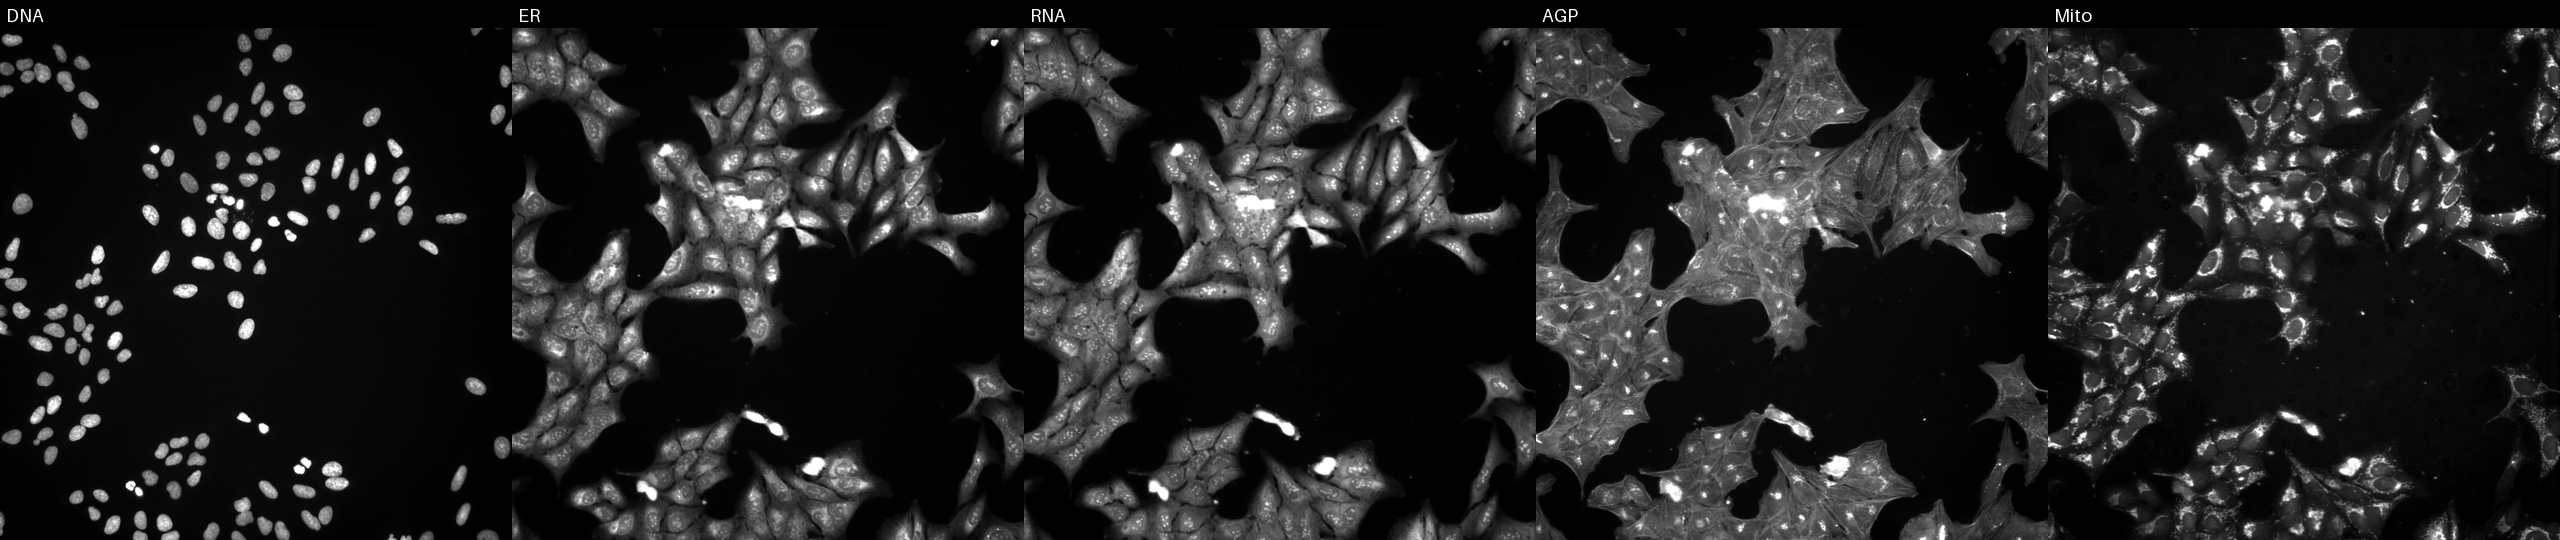
JUMP Cell Painting — TARGET2 plate. U2OS cells treated with a small-molecule compound [SMILES: Cc1oncc1C(=O)Nc1ccc(C(F)(F)F)cc1] (JUMP id JCP2022_094002). Panels show, left to right, Hoechst 33342, concanavalin A, SYTO 14, phalloidin and WGA, MitoTracker.